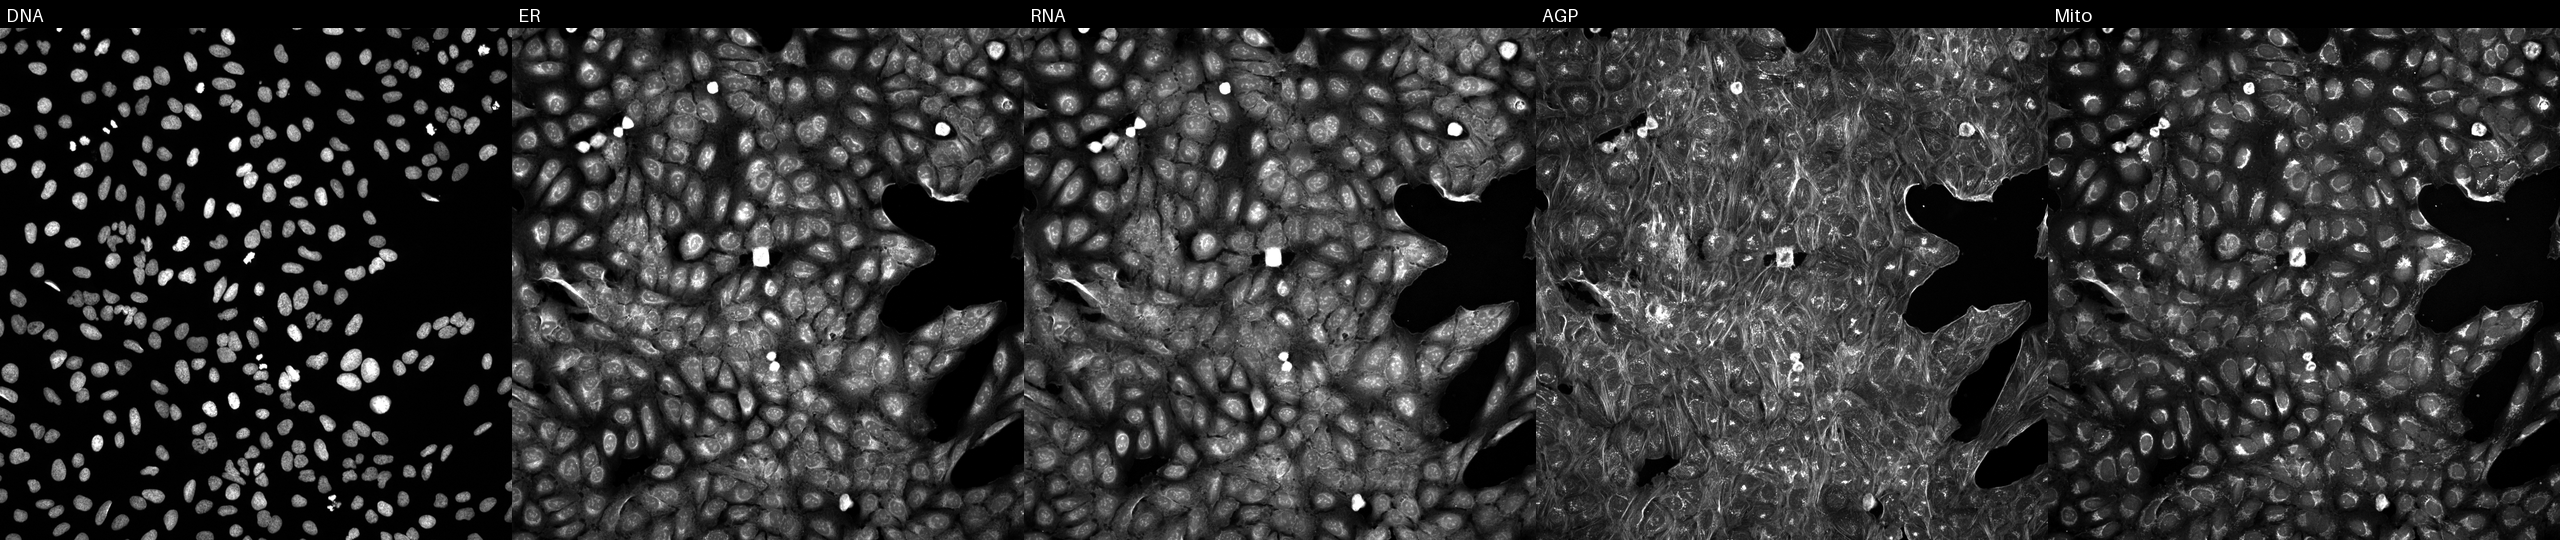
JUMP Cell Painting — TARGET2 plate. U2OS cells perturbed with a small-molecule compound (JUMP id JCP2022_026475). Panels show, left to right, DNA (nuclei); ER (endoplasmic reticulum); RNA (nucleoli and cytoplasmic RNA); AGP (actin cytoskeleton, Golgi, and plasma membrane); Mito (mitochondria).